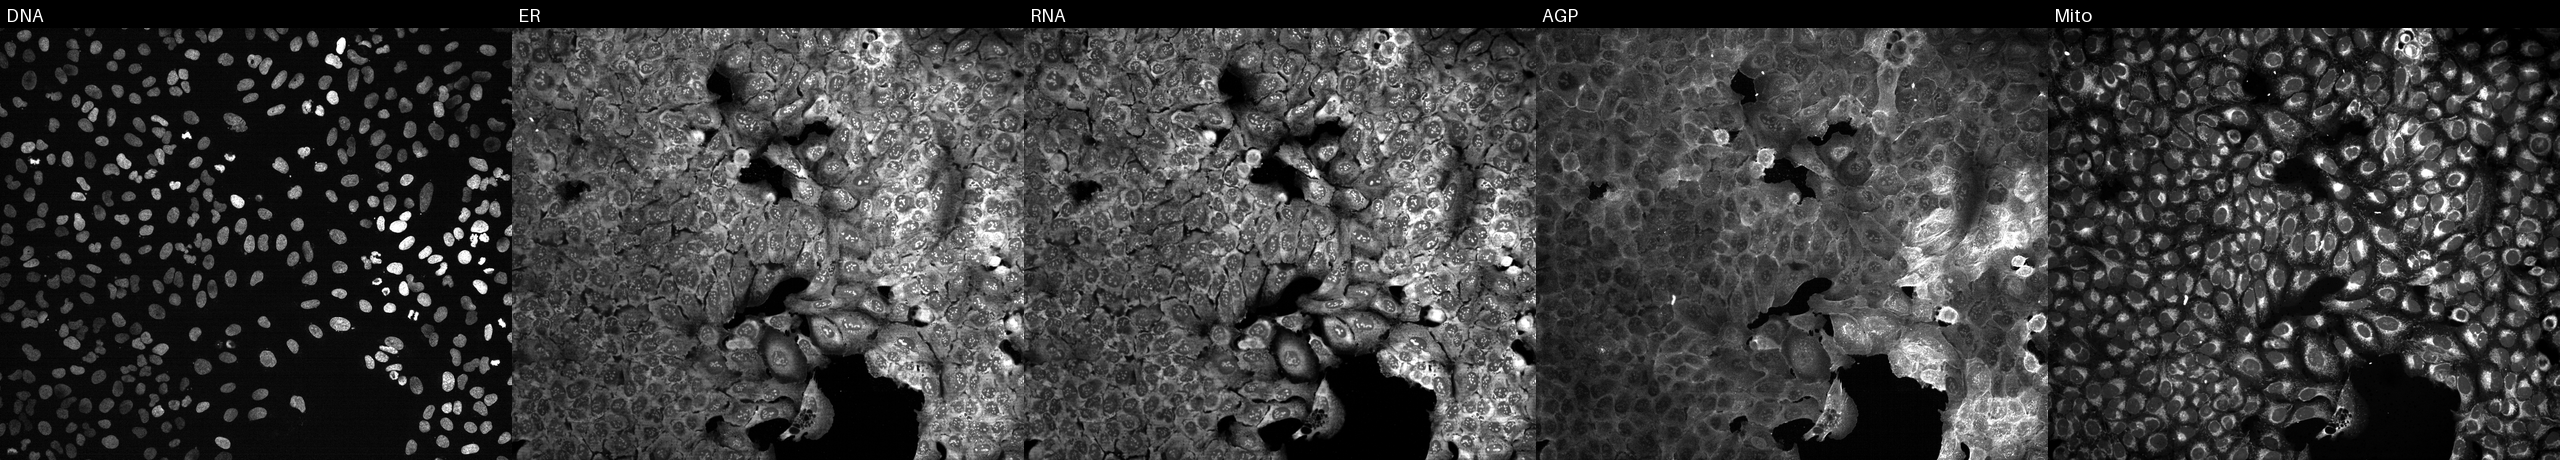
Five-channel Cell Painting image of U2OS cells CRISPR-edited to disrupt SNUPN (JUMP id JCP2022_806668). Panels show, left to right, Hoechst 33342, concanavalin A, SYTO 14, phalloidin and WGA, MitoTracker.